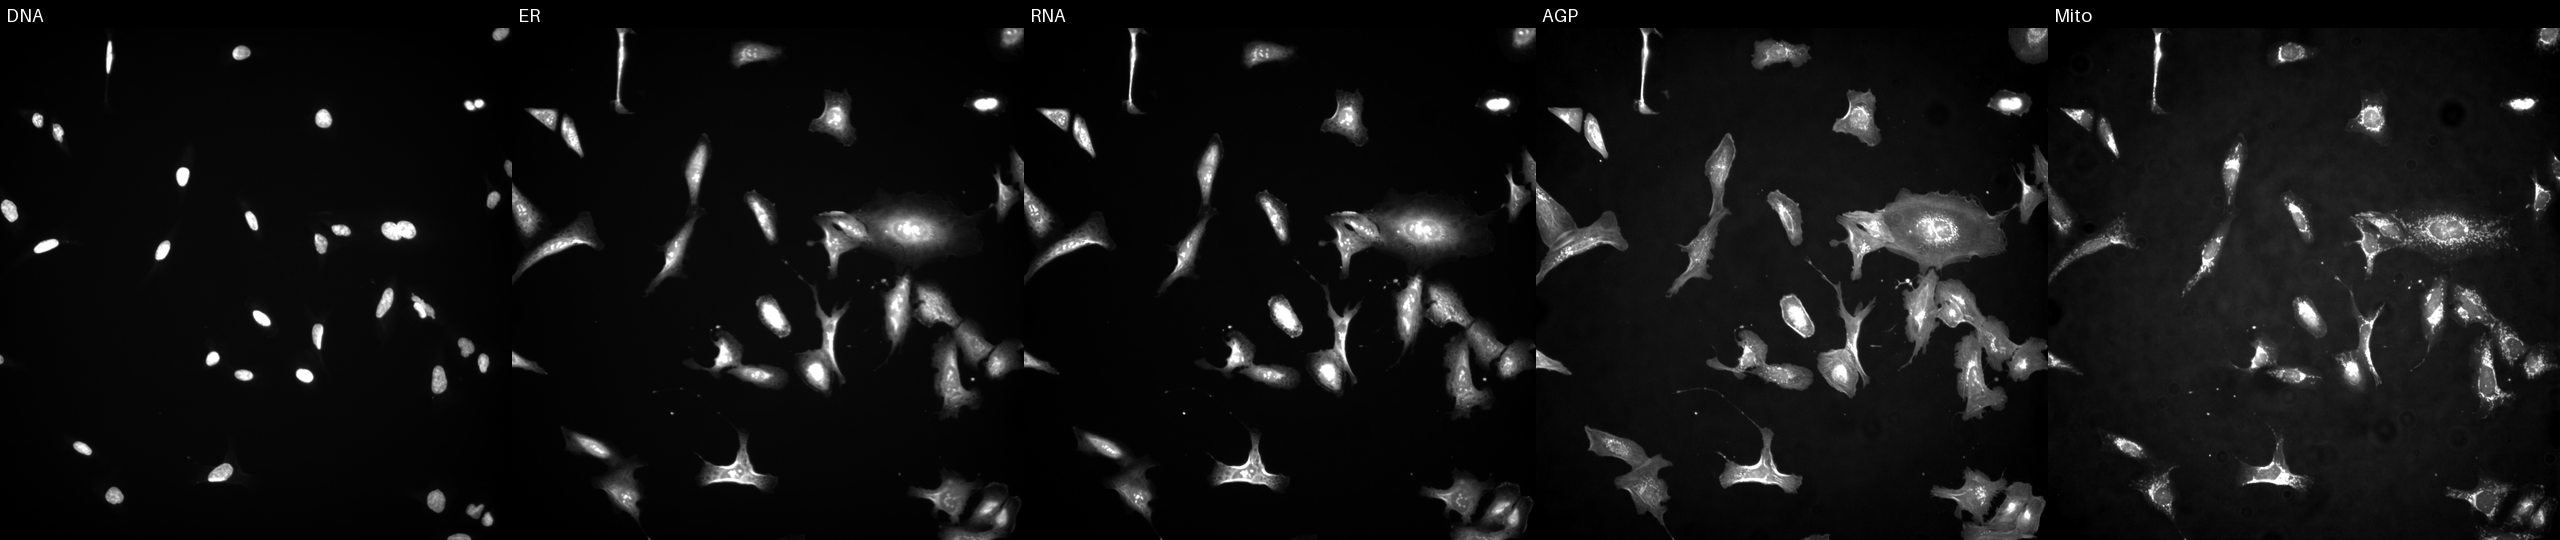
Five-channel Cell Painting image of U2OS cells overexpressing FUS via ORF transduction (JUMP id JCP2022_905825). From left to right: DNA, ER, RNA, AGP, and Mito.